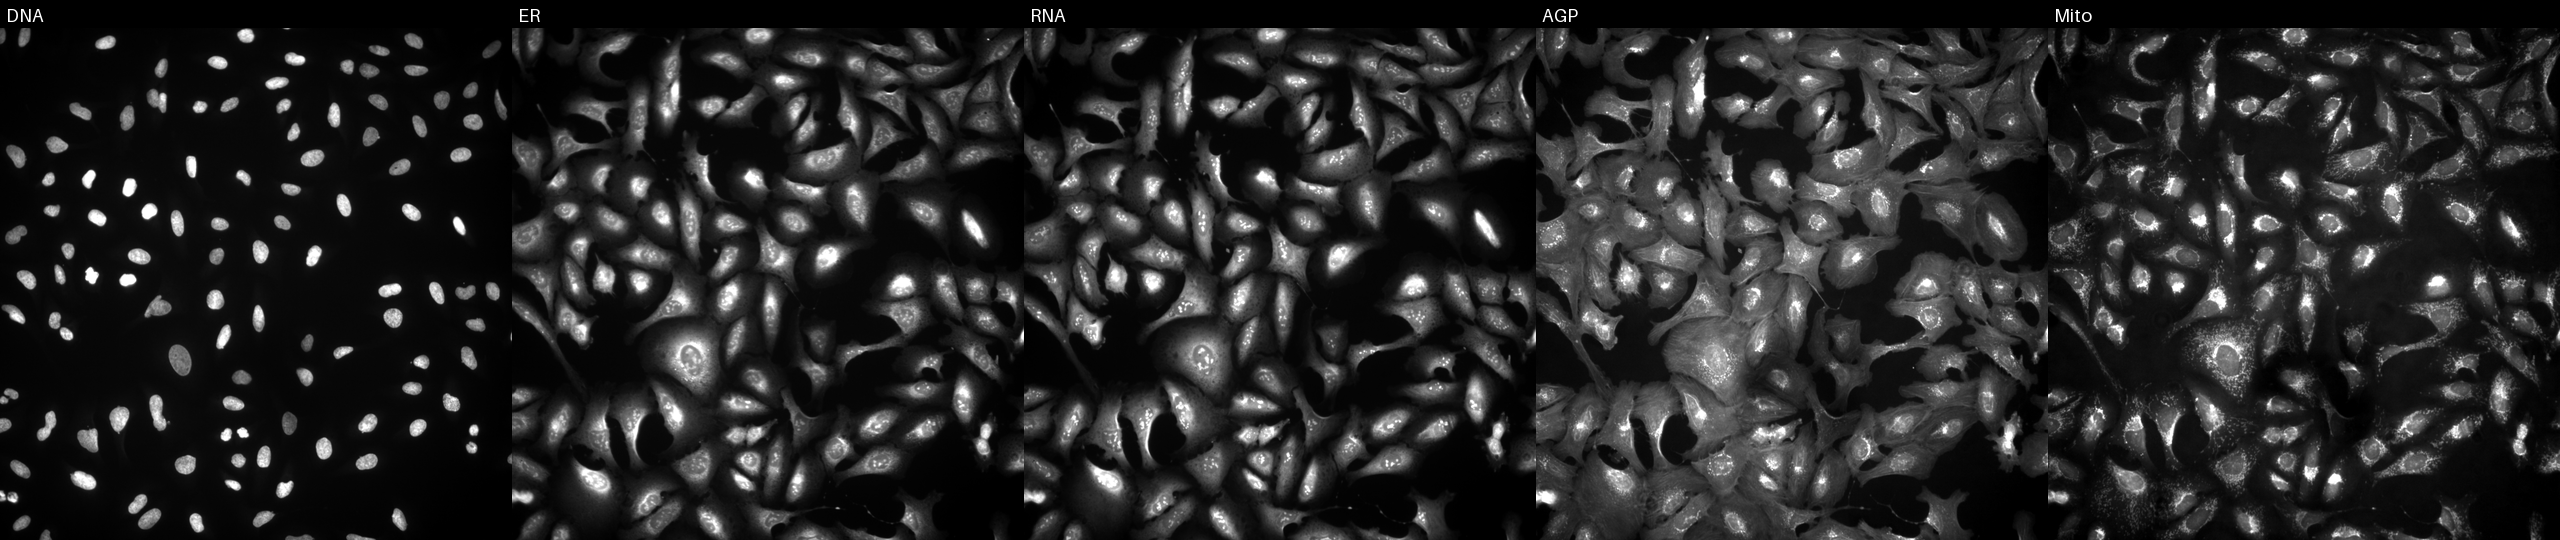
Channels (left→right): DNA (nuclei); ER (endoplasmic reticulum); RNA (nucleoli and cytoplasmic RNA); AGP (actin cytoskeleton, Golgi, and plasma membrane); Mito (mitochondria). U2OS osteosarcoma cells overexpressing LCE3E via ORF transduction (JUMP id JCP2022_909369). Cell Painting assay, JUMP-CP dataset.